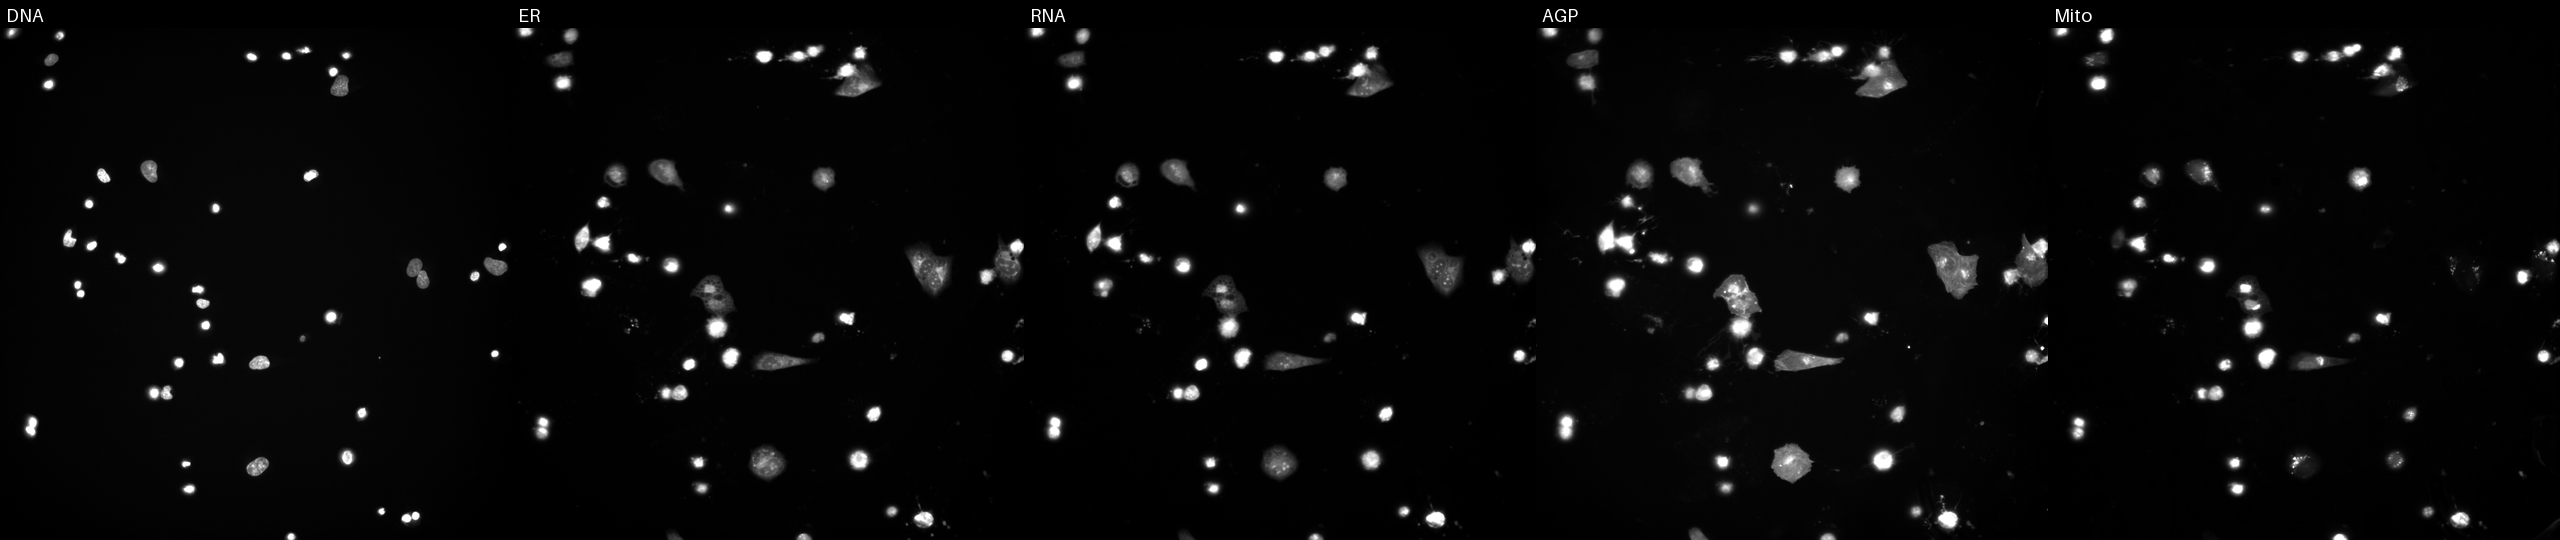
The five panels, left to right, show DNA, ER, RNA, AGP, and Mito. U2OS osteosarcoma cells exposed to a small-molecule compound (InChIKey UTBOEBCWXGDOGI-UHFFFAOYSA-N) (JUMP id JCP2022_091373). Cell Painting assay, JUMP-CP dataset.